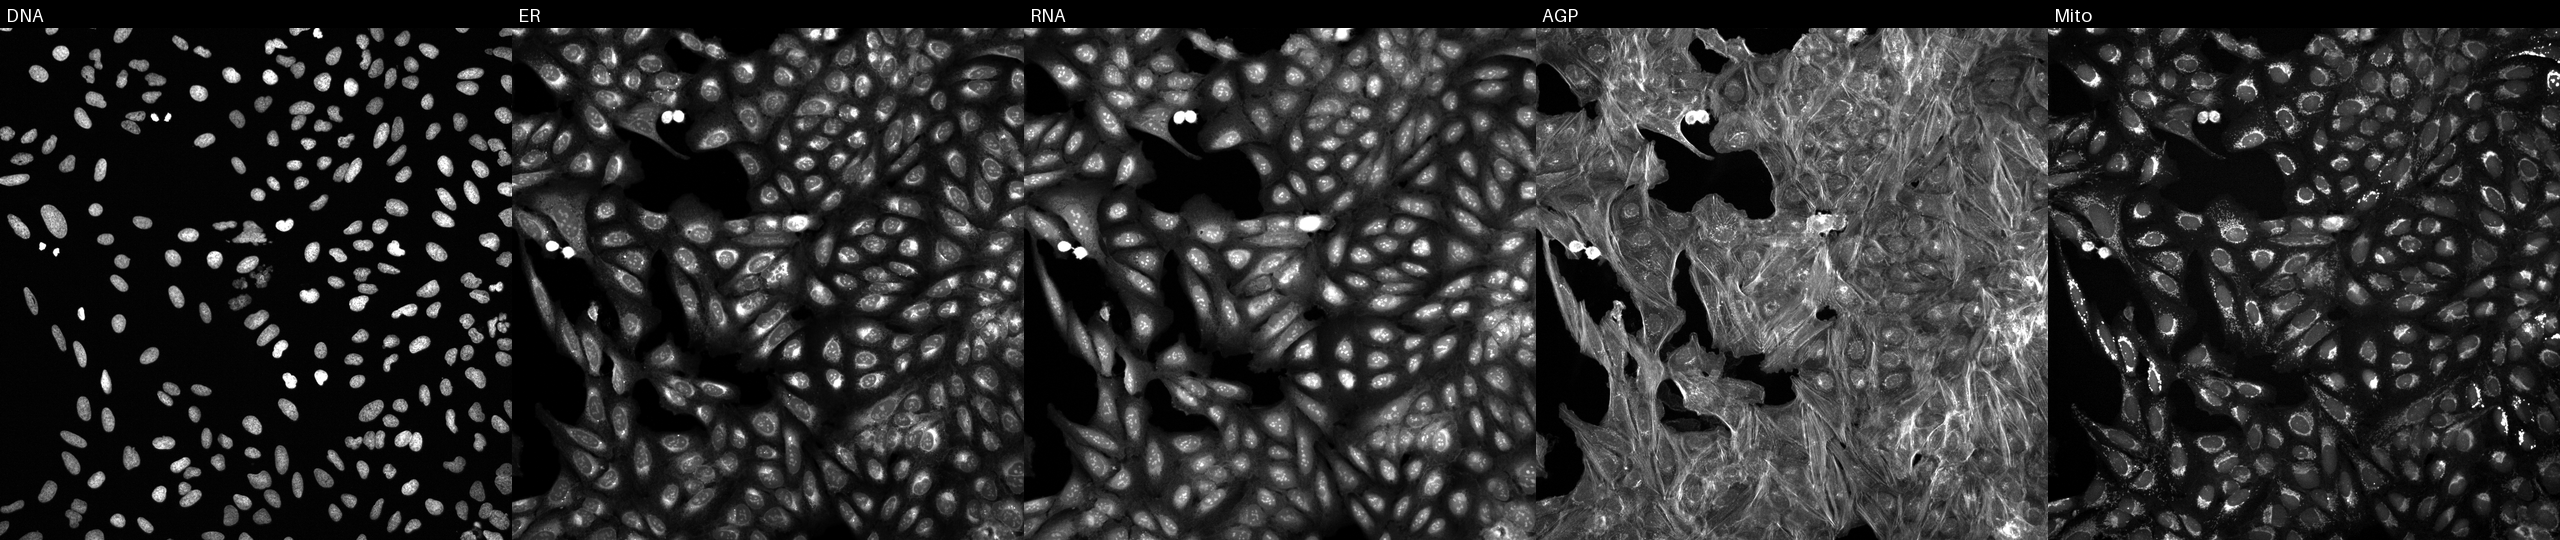
High-content fluorescence microscopy (Cell Painting). Cell line: U2OS. Perturbation: treated with DMSO vehicle only (negative control). Panels show, left to right, DNA, ER, RNA, AGP, and Mito. Source 6, plate 110000293083, well F23.